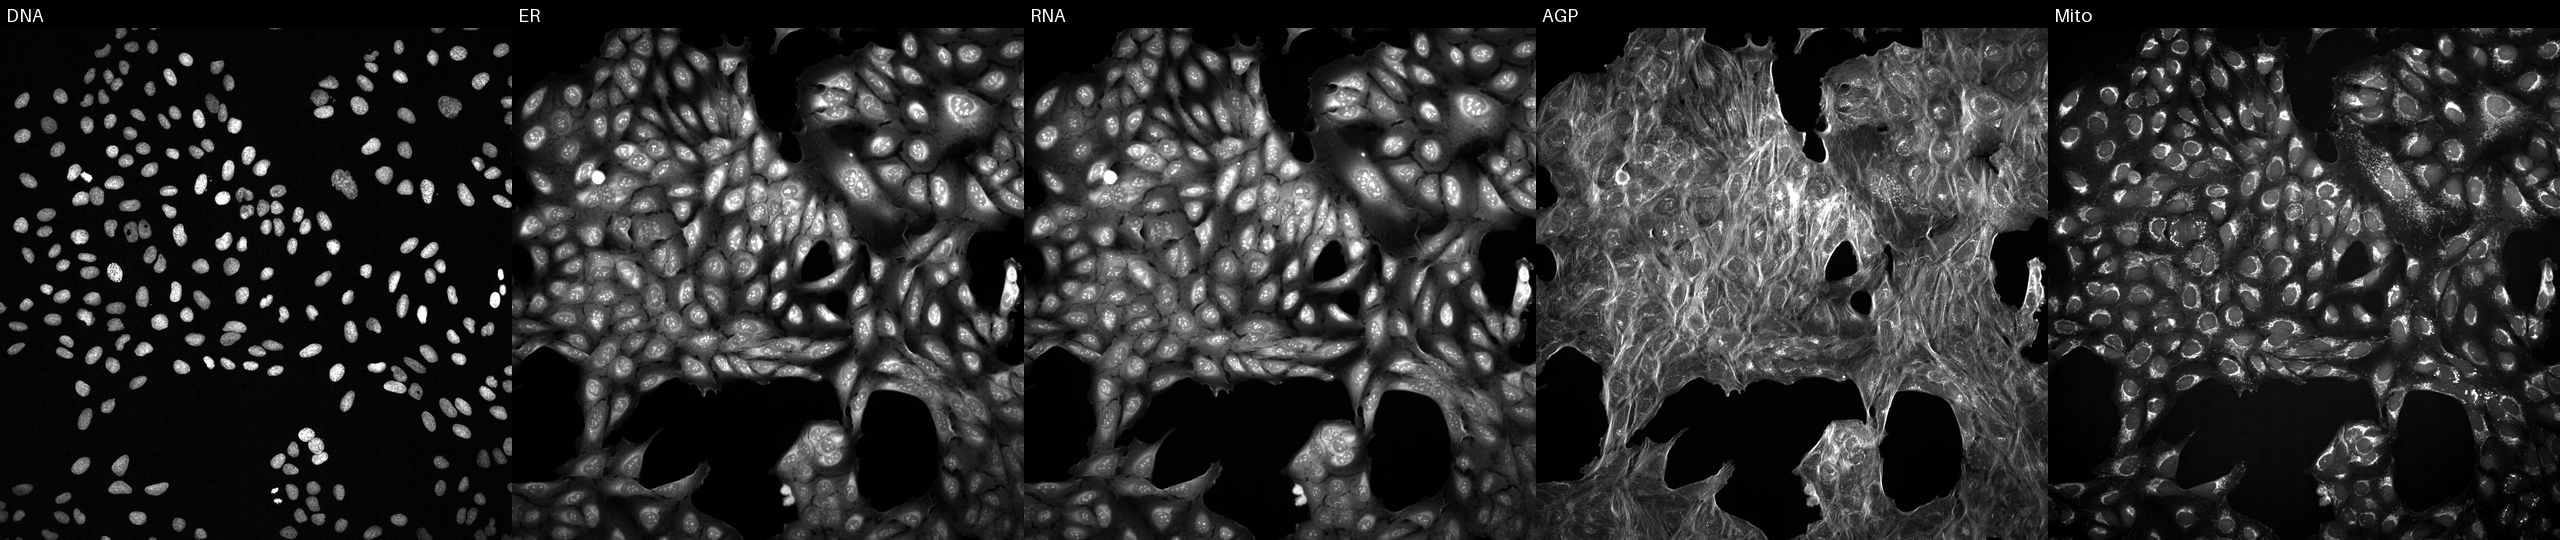
U2OS cells, Cell Painting assay, treated with a small-molecule compound (InChIKey GBNZRKVCXLVEBJ-UHFFFAOYSA-N). The five panels, left to right, show DNA (nuclei); ER (endoplasmic reticulum); RNA (nucleoli and cytoplasmic RNA); AGP (actin cytoskeleton, Golgi, and plasma membrane); Mito (mitochondria). Each panel is percentile-stretched 16-bit fluorescence.